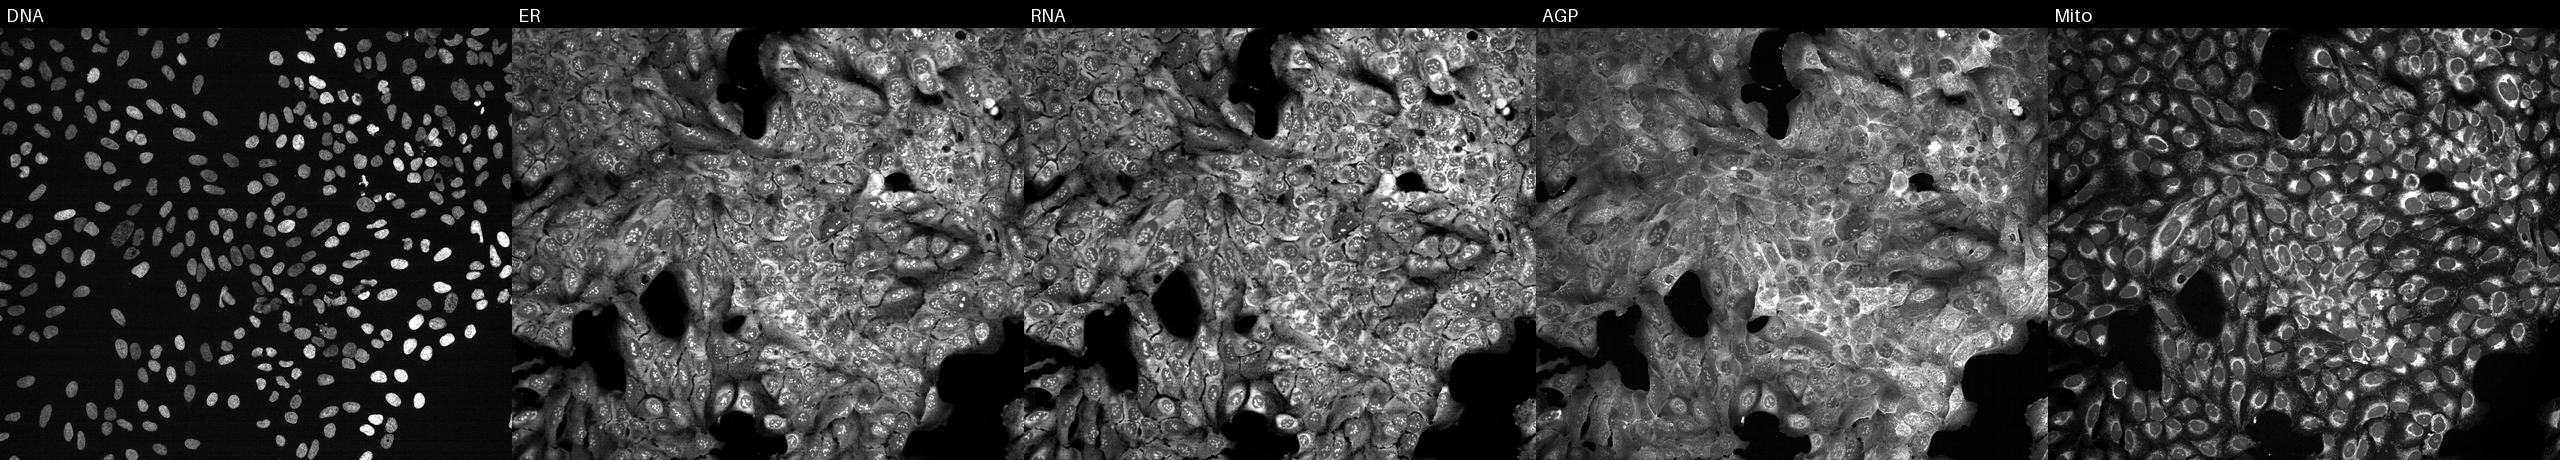
U2OS cells, Cell Painting assay, CRISPR-edited to disrupt DNASE2. Channels (left→right): DNA, ER, RNA, AGP, and Mito. Each panel is percentile-stretched 16-bit fluorescence.